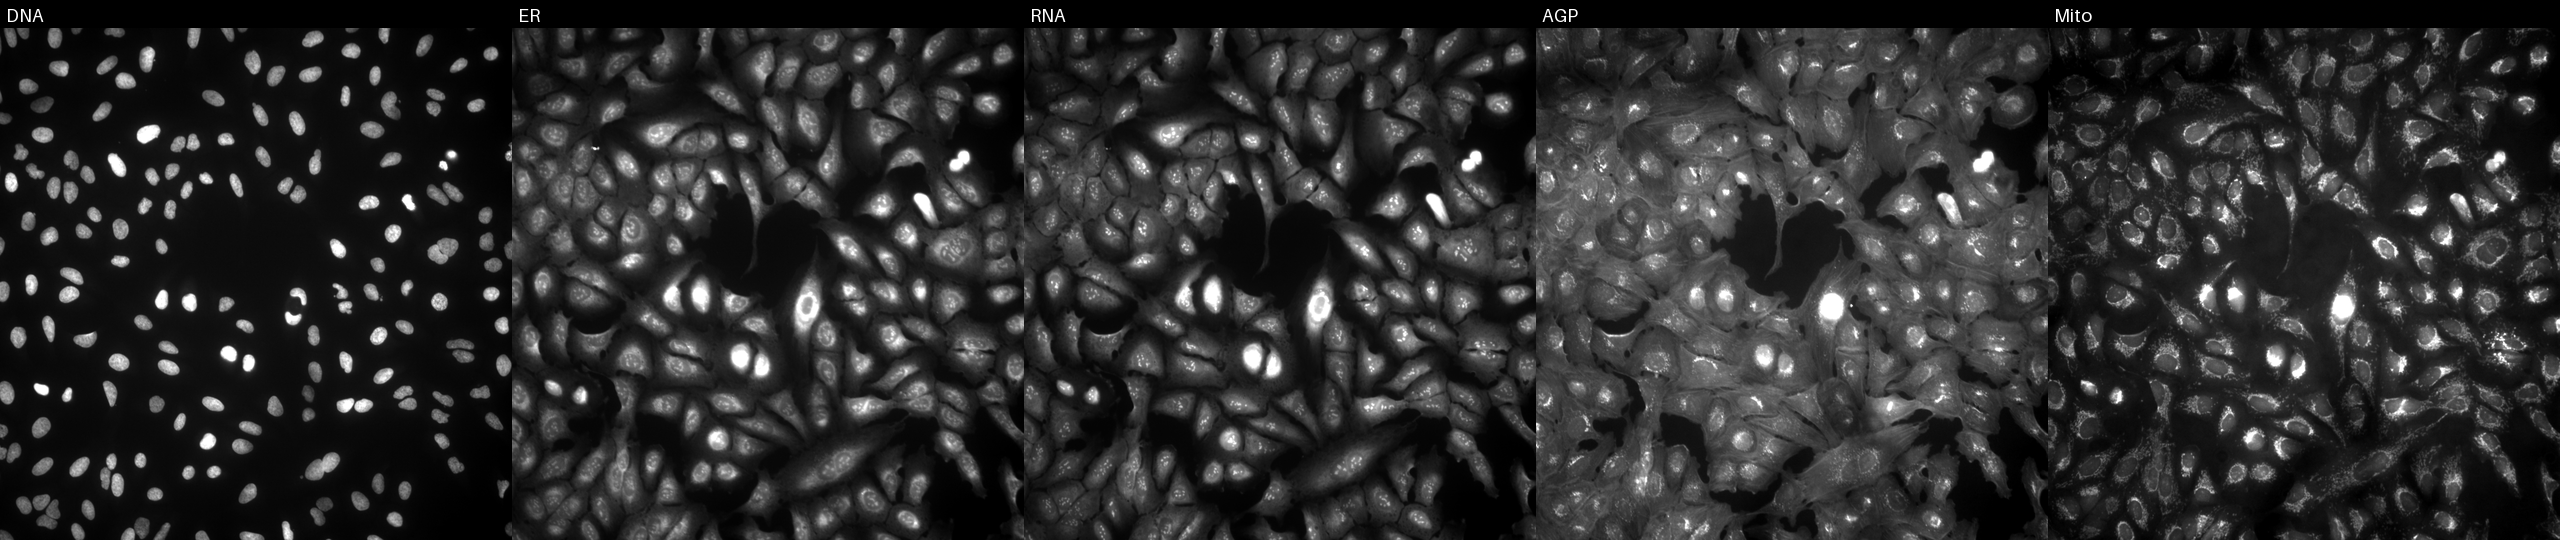
Five-channel Cell Painting image of U2OS cells with GUCY1B1 overexpressed (ORF). Channels (left→right): DNA, ER, RNA, AGP, and Mito. Source 4, plate BR00123506, well A06.